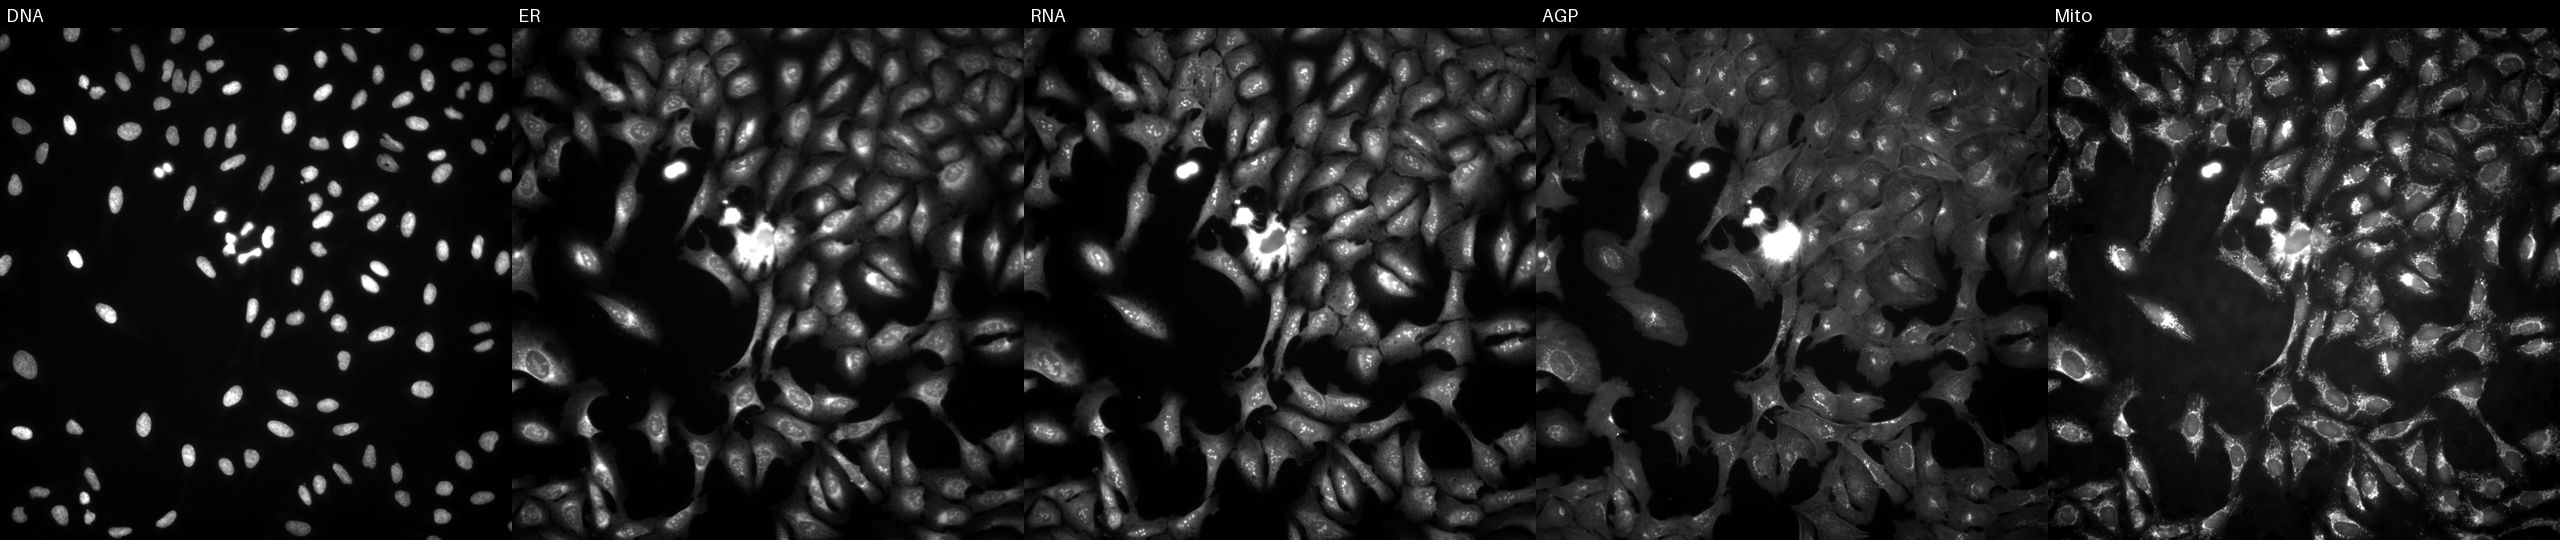
JUMP Cell Painting — ORF plate. U2OS cells transduced with an ORF construct for CISD1. Panels show, left to right, DNA, ER, RNA, AGP, and Mito.